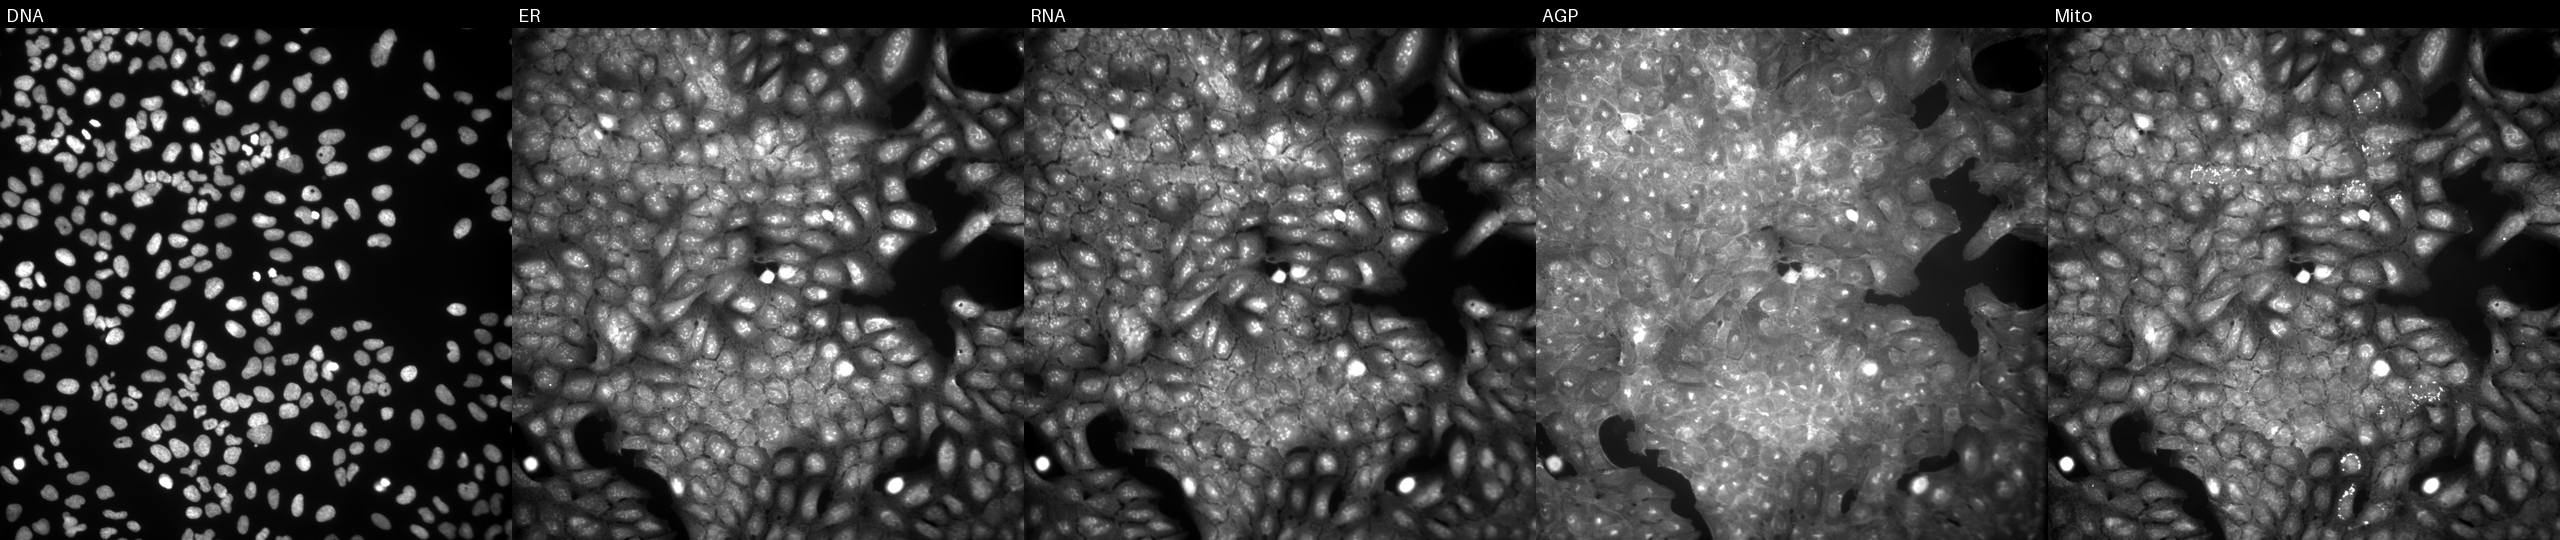
This image strip shows the five Cell Painting channels for a single field of U2OS cells perturbed with a small-molecule compound (InChIKey DKXOCIGOSILVPD-UHFFFAOYSA-N) [SMILES: COc1ccc(Oc2c(C(F)(F)F)oc3cc(OCC(=O)O)ccc3c2=O)cc1]. From left to right: DNA (nuclei); ER (endoplasmic reticulum); RNA (nucleoli and cytoplasmic RNA); AGP (actin cytoskeleton, Golgi, and plasma membrane); Mito (mitochondria).